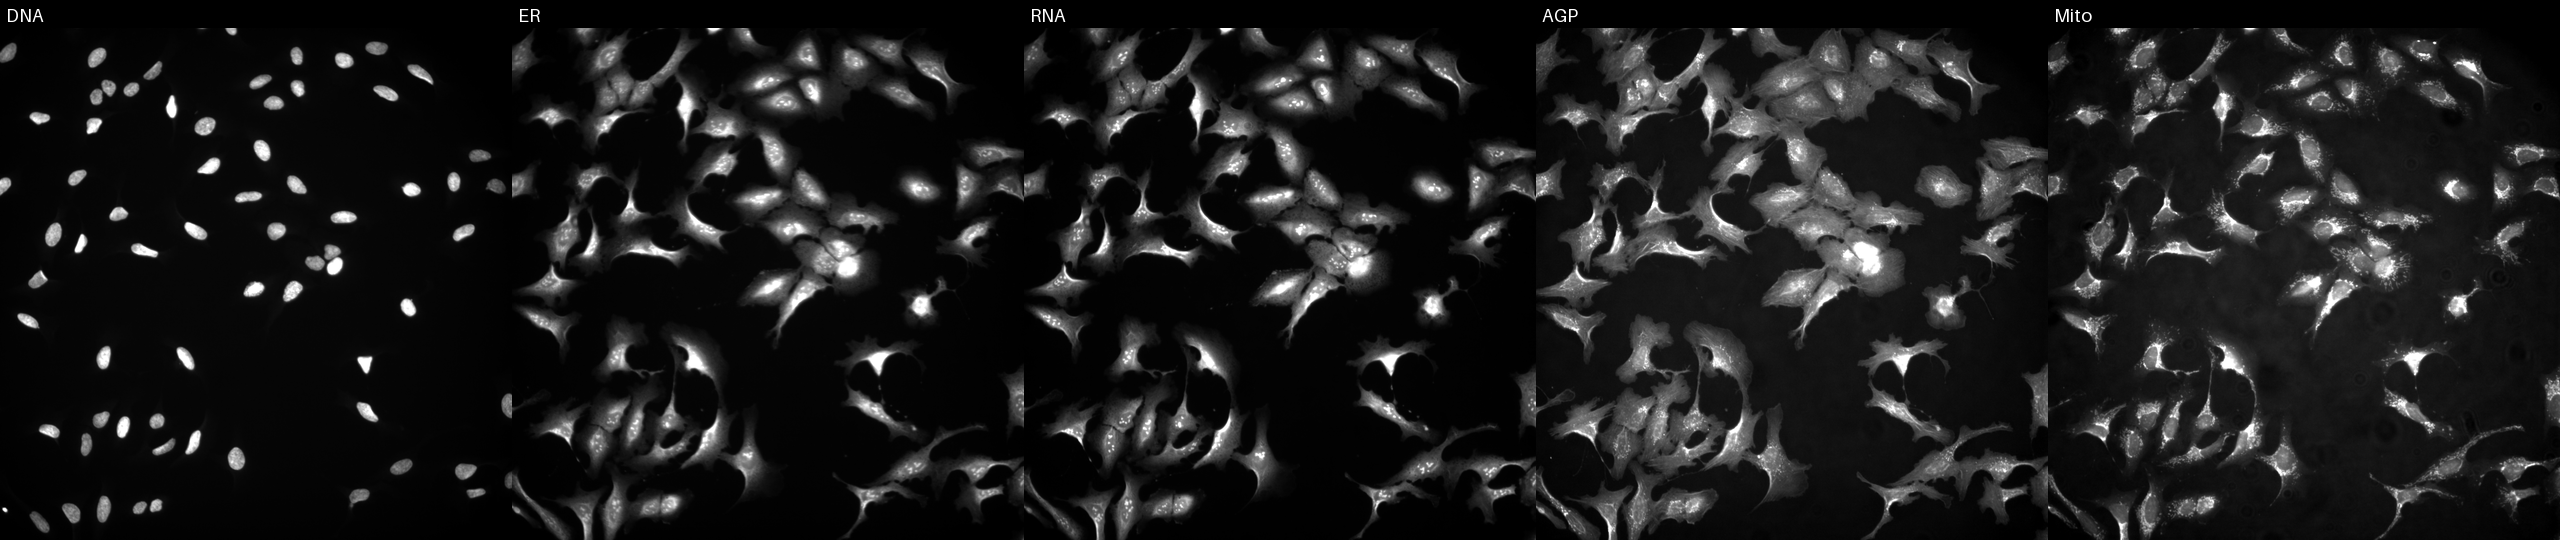
JUMP Cell Painting — ORF plate. U2OS cells with MRPL51 overexpressed (ORF) (JUMP id JCP2022_903059). Panels show, left to right, Hoechst 33342, concanavalin A, SYTO 14, phalloidin and WGA, MitoTracker.